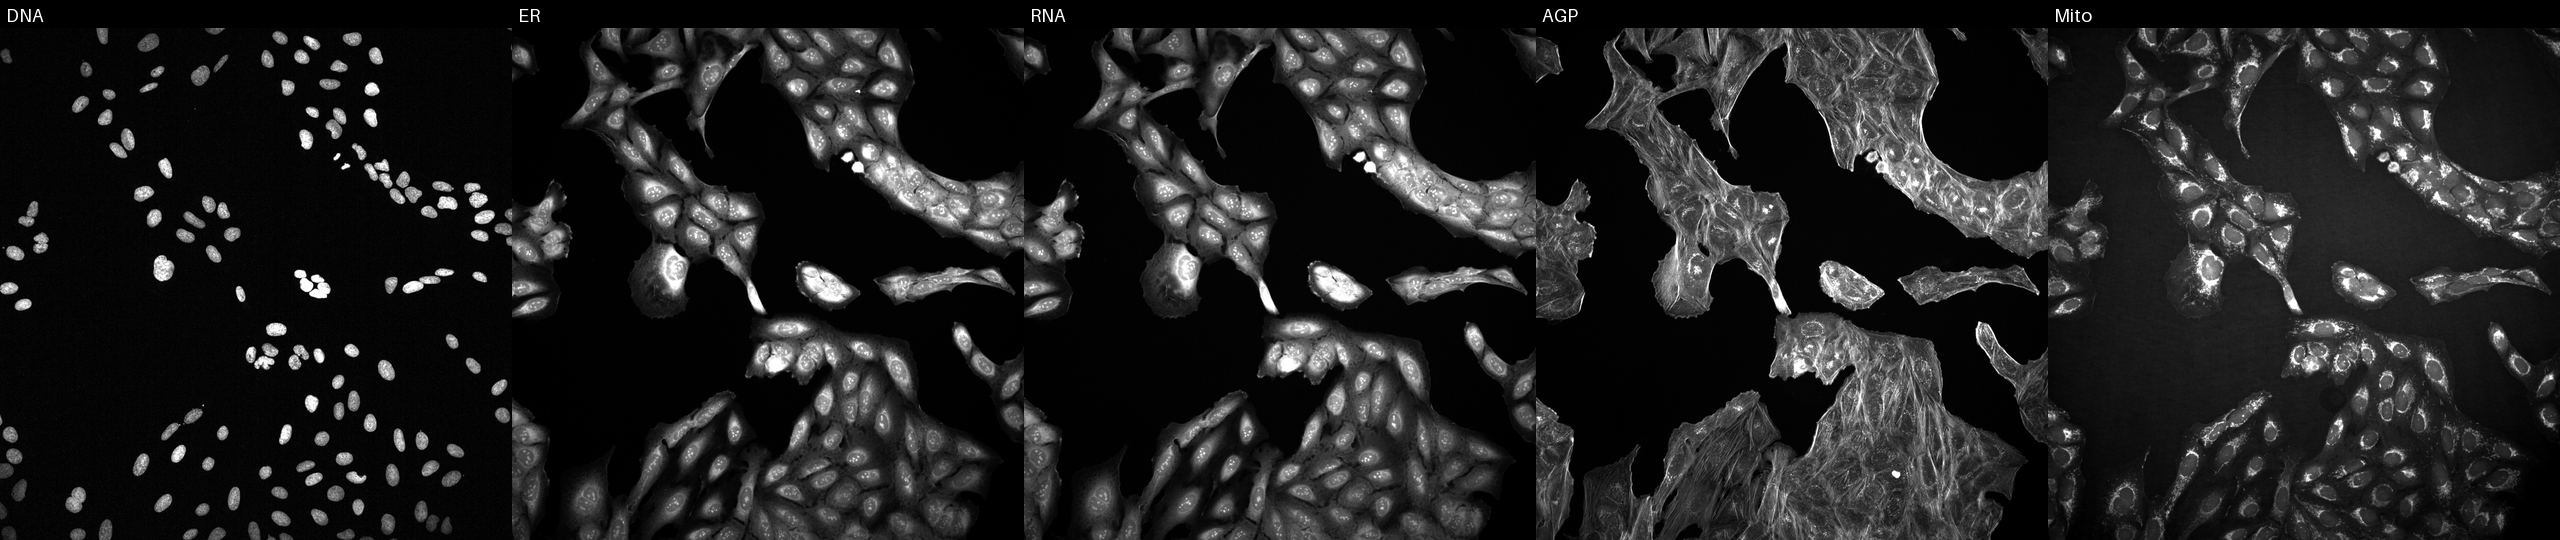
U2OS cells, Cell Painting assay, perturbed with a small-molecule compound (InChIKey PIDHDWIRRAUHLF-UHFFFAOYSA-N). The five panels, left to right, show DNA (nuclei); ER (endoplasmic reticulum); RNA (nucleoli and cytoplasmic RNA); AGP (actin cytoskeleton, Golgi, and plasma membrane); Mito (mitochondria). Each panel is percentile-stretched 16-bit fluorescence. Source 2, plate 1053601756, well C21.